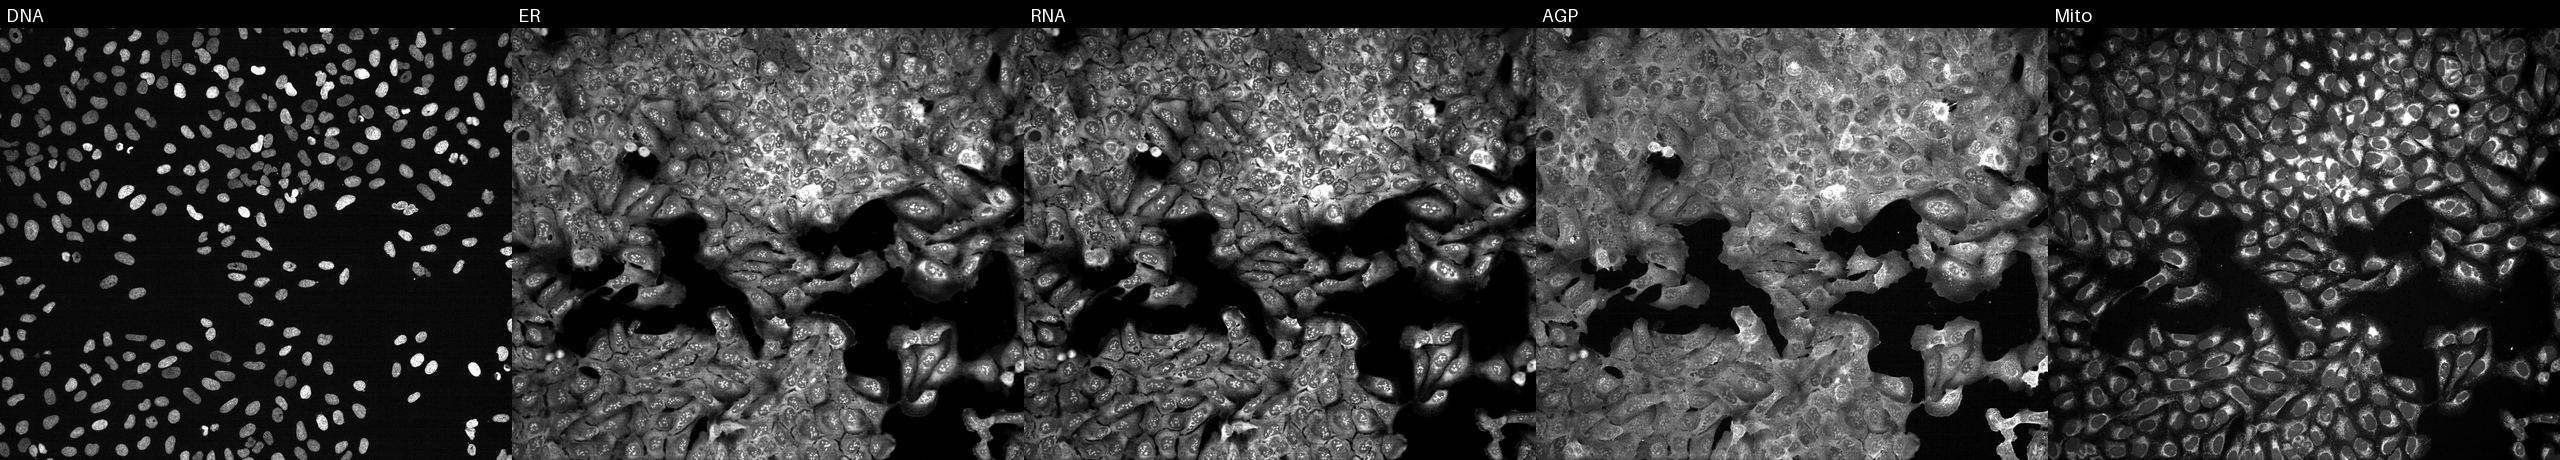
U2OS cells, Cell Painting assay, CRISPR-edited to disrupt TIAM2. From left to right: DNA (nuclei); ER (endoplasmic reticulum); RNA (nucleoli and cytoplasmic RNA); AGP (actin cytoskeleton, Golgi, and plasma membrane); Mito (mitochondria). Each panel is percentile-stretched 16-bit fluorescence.